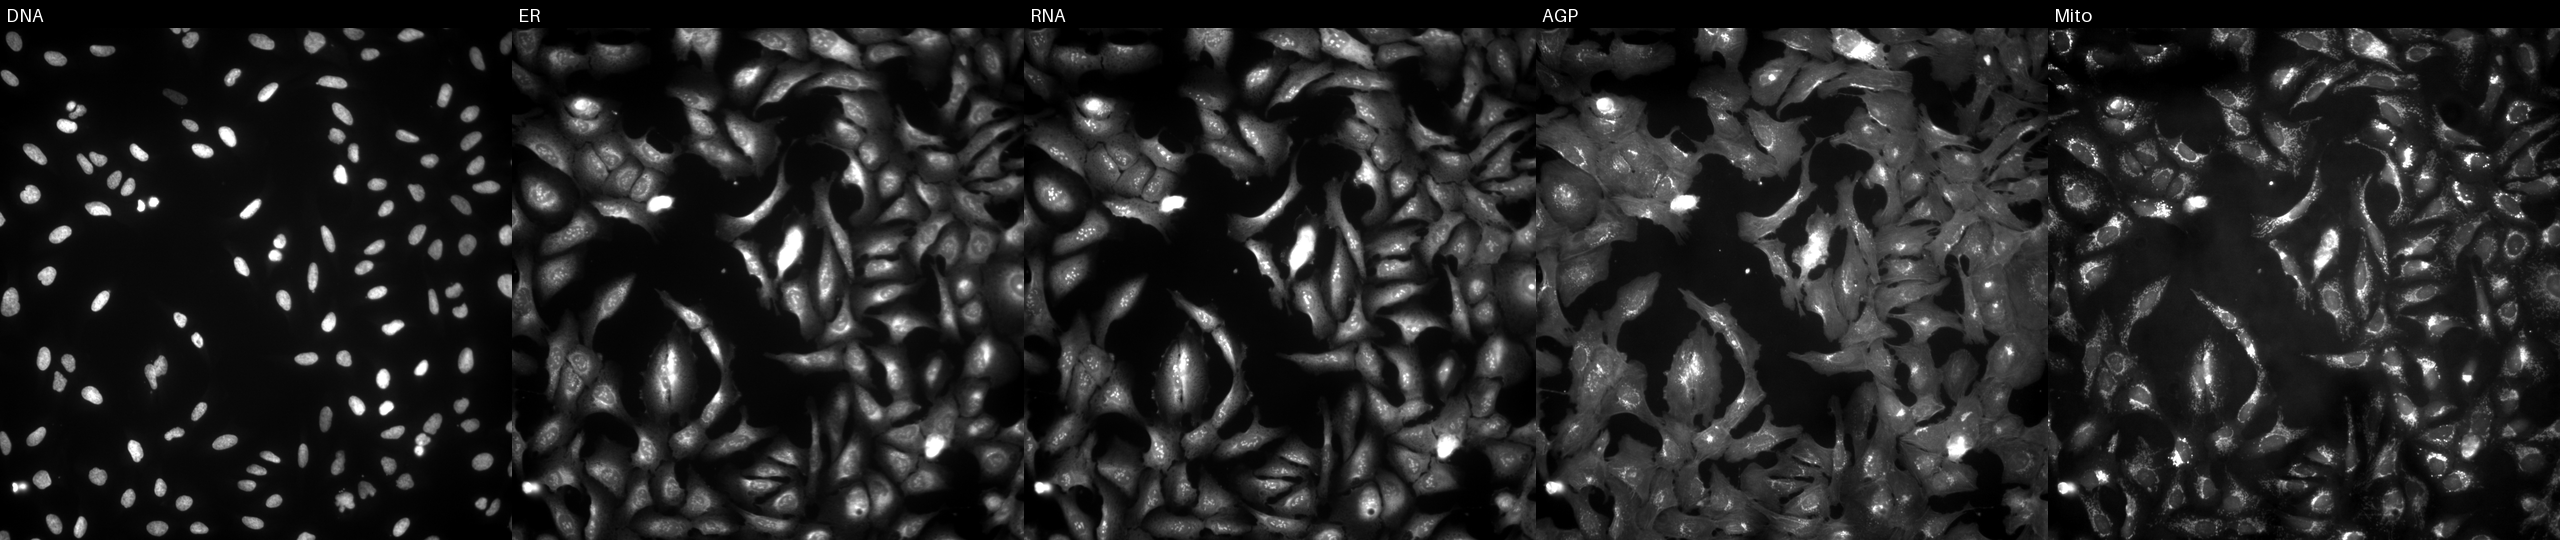
High-content fluorescence microscopy (Cell Painting). Cell line: U2OS. Perturbation: with PRORP overexpressed (ORF) (JUMP id JCP2022_914665). Panels show, left to right, DNA, ER, RNA, AGP, and Mito.